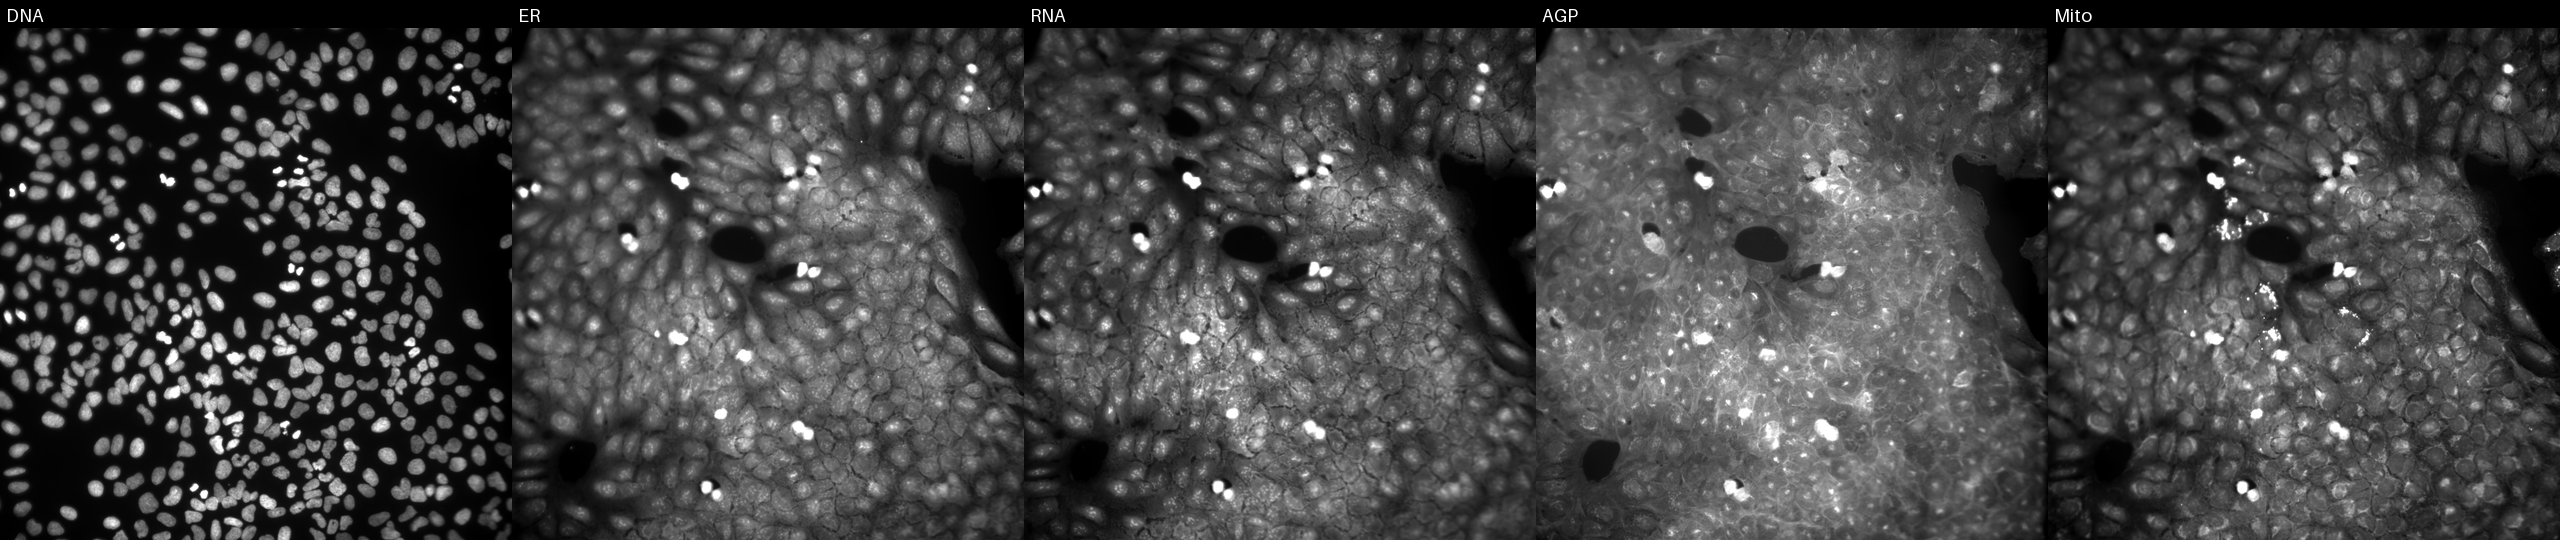
High-content fluorescence microscopy (Cell Painting). Cell line: U2OS. Perturbation: exposed to DMSO alone as a negative control (JUMP id JCP2022_033924). The five panels, left to right, show Hoechst 33342, concanavalin A, SYTO 14, phalloidin and WGA, MitoTracker.